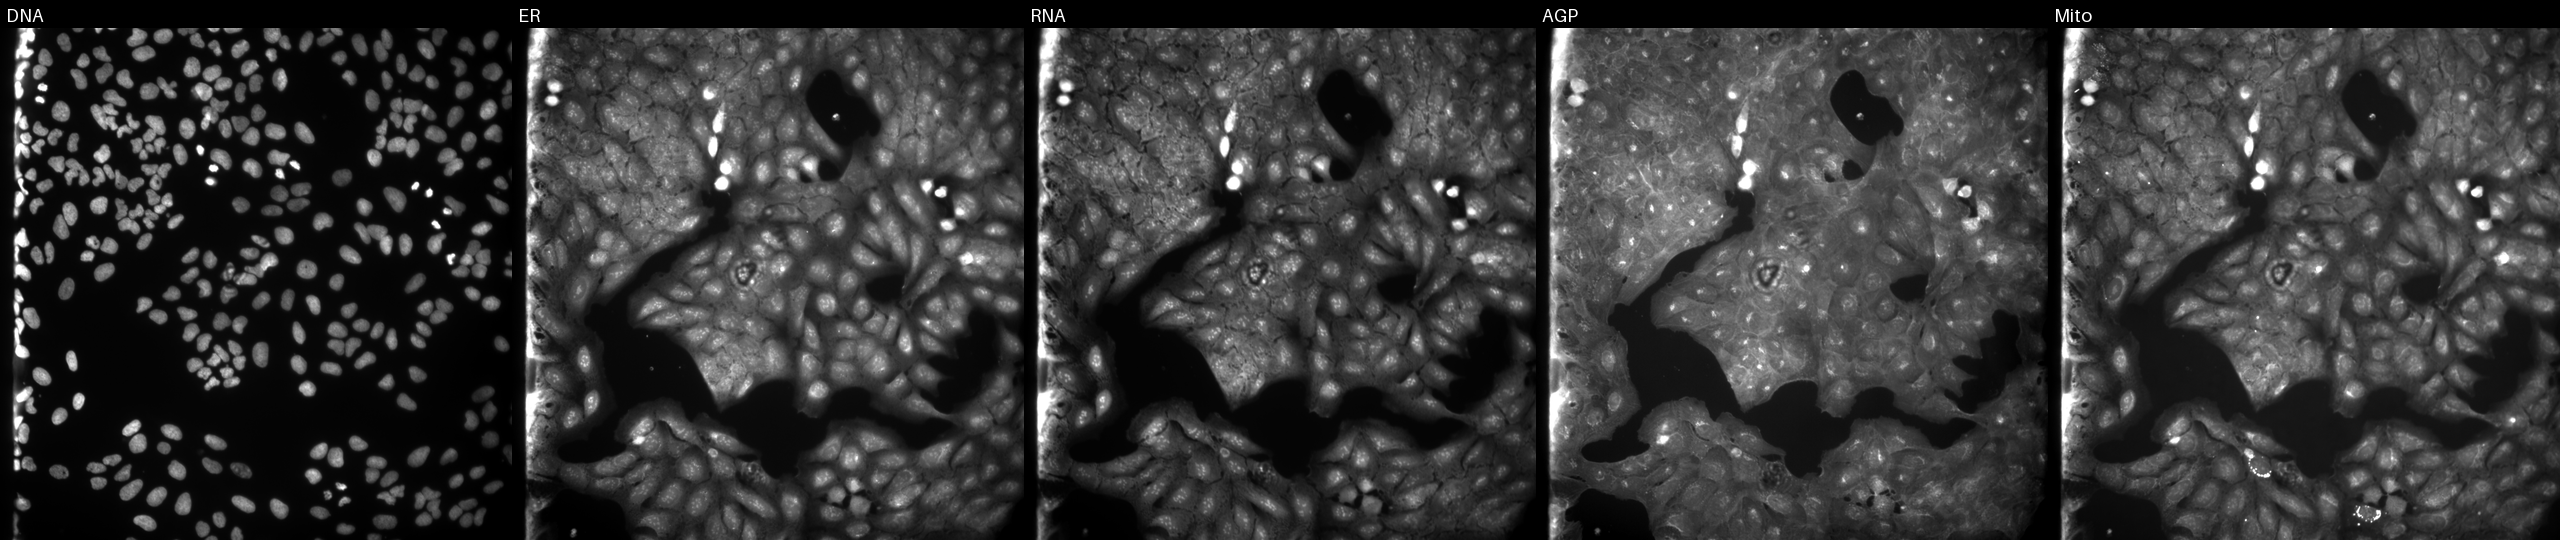
This image strip shows the five Cell Painting channels for a single field of U2OS cells perturbed with a small-molecule compound (InChIKey XTRHTVZAXYPHKZ-UHFFFAOYSA-N) [SMILES: CC1CCCN(S(=O)(=O)c2cc(Cl)ccc2Cl)C1]. Panels show, left to right, DNA (nuclei); ER (endoplasmic reticulum); RNA (nucleoli and cytoplasmic RNA); AGP (actin cytoskeleton, Golgi, and plasma membrane); Mito (mitochondria).